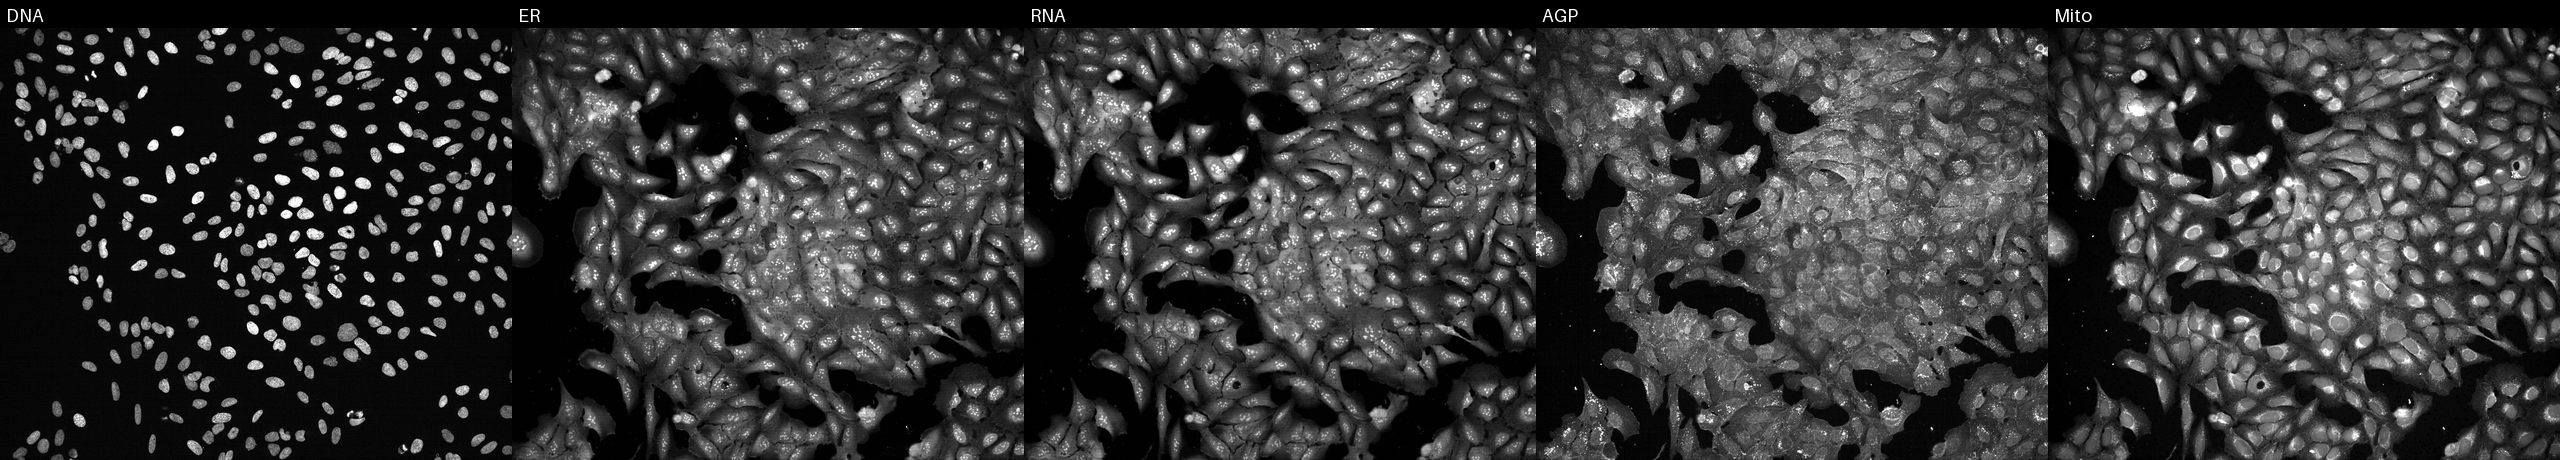
High-content fluorescence microscopy (Cell Painting). Cell line: U2OS. Perturbation: CRISPR-edited to disrupt YWHAE. Channels (left→right): Hoechst 33342, concanavalin A, SYTO 14, phalloidin and WGA, MitoTracker.